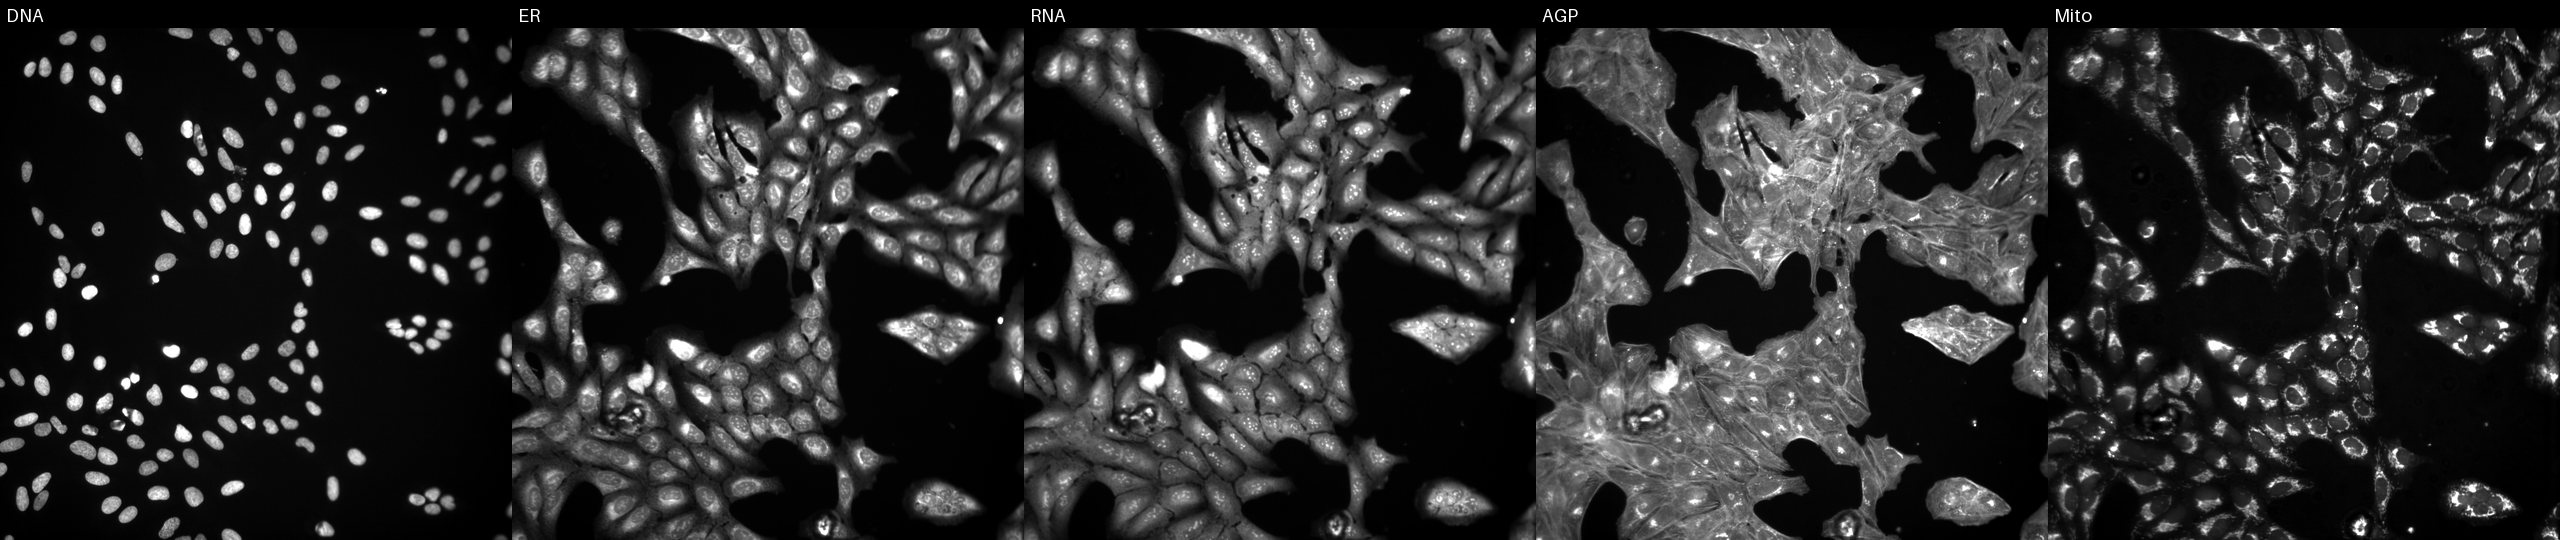
High-content fluorescence microscopy (Cell Painting). Cell line: U2OS. Perturbation: perturbed with a small-molecule compound (InChIKey YMDXSGBNCBQYGC-UHFFFAOYSA-N) [SMILES: CCOC(=O)C1=C(COCCN)N=C(C)C(C(=O)OC)C1c1ccccc1Cl] (JUMP id JCP2022_109350). Panels show, left to right, DNA (nuclei); ER (endoplasmic reticulum); RNA (nucleoli and cytoplasmic RNA); AGP (actin cytoskeleton, Golgi, and plasma membrane); Mito (mitochondria). Source 3, plate JCPQC051, well C24.